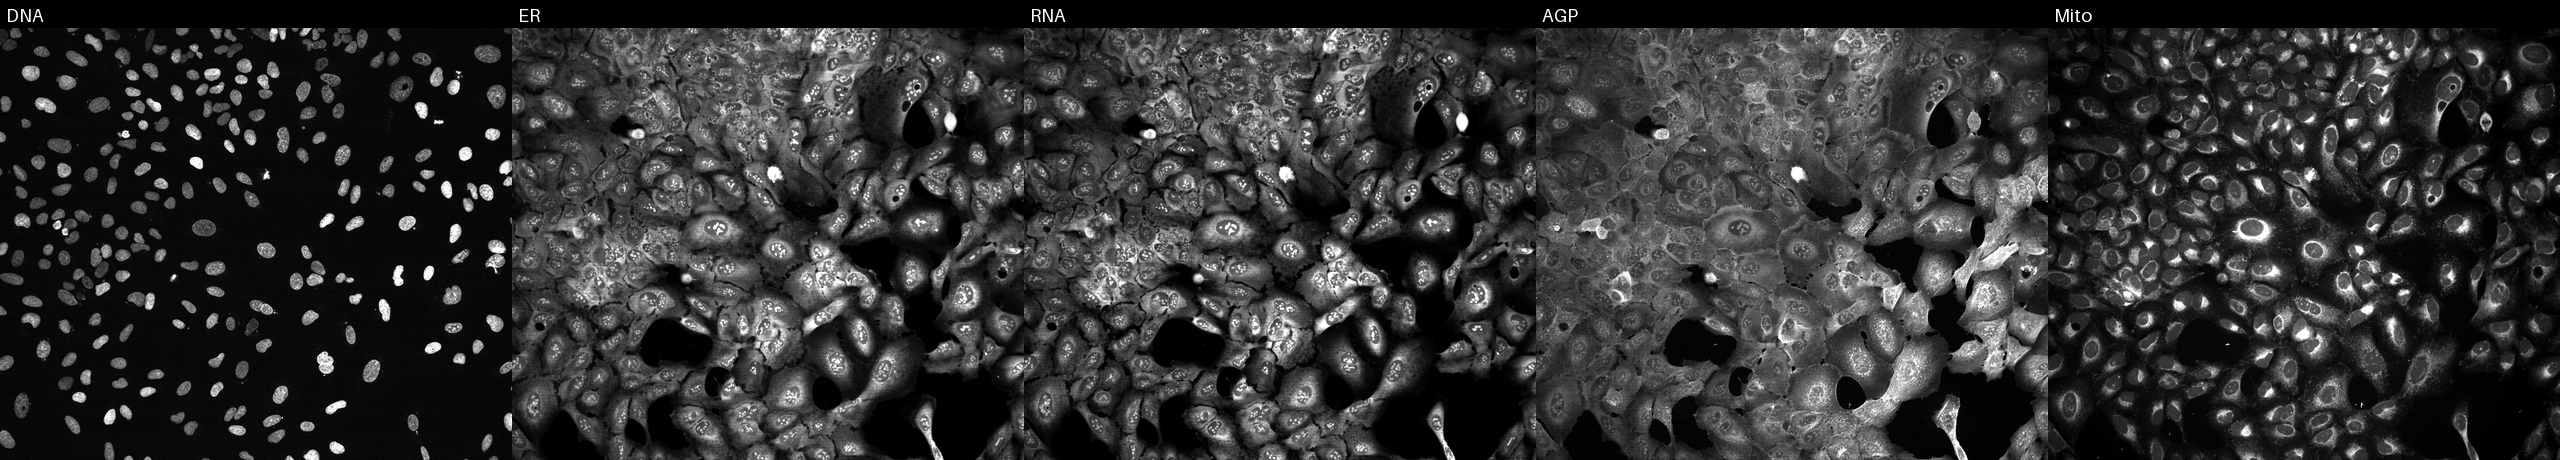
JUMP Cell Painting — CRISPR plate. U2OS cells CRISPR-edited to disrupt APRT. From left to right: DNA, ER, RNA, AGP, and Mito. Source 13, plate CP-CC9-R3-02, well E04.